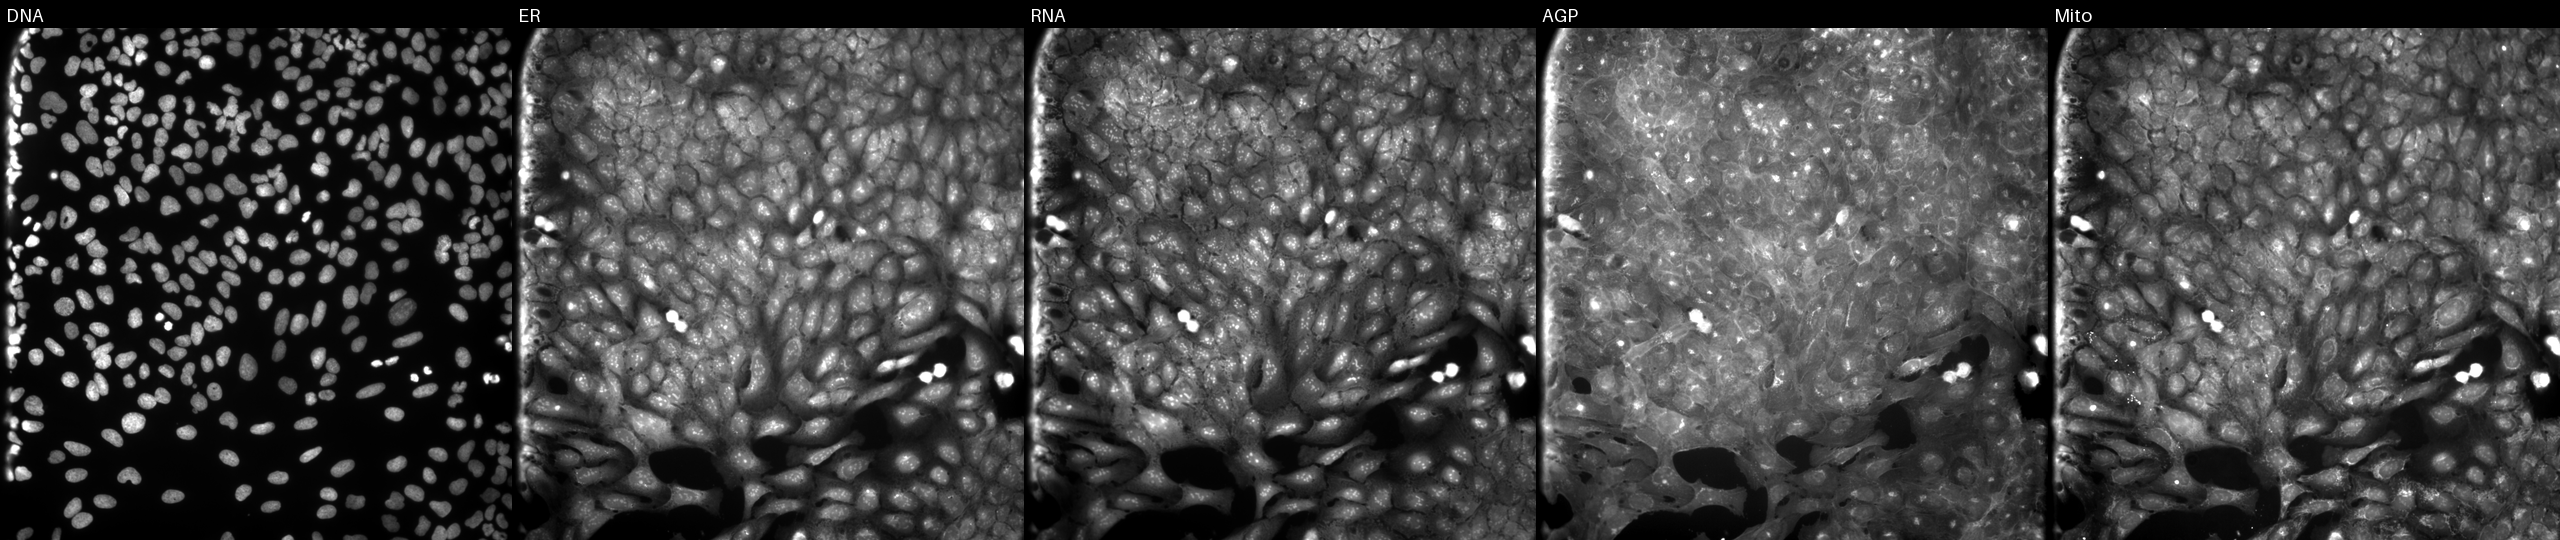
This image strip shows the five Cell Painting channels for a single field of U2OS cells exposed to a small-molecule compound. The five panels, left to right, show DNA, ER, RNA, AGP, and Mito.